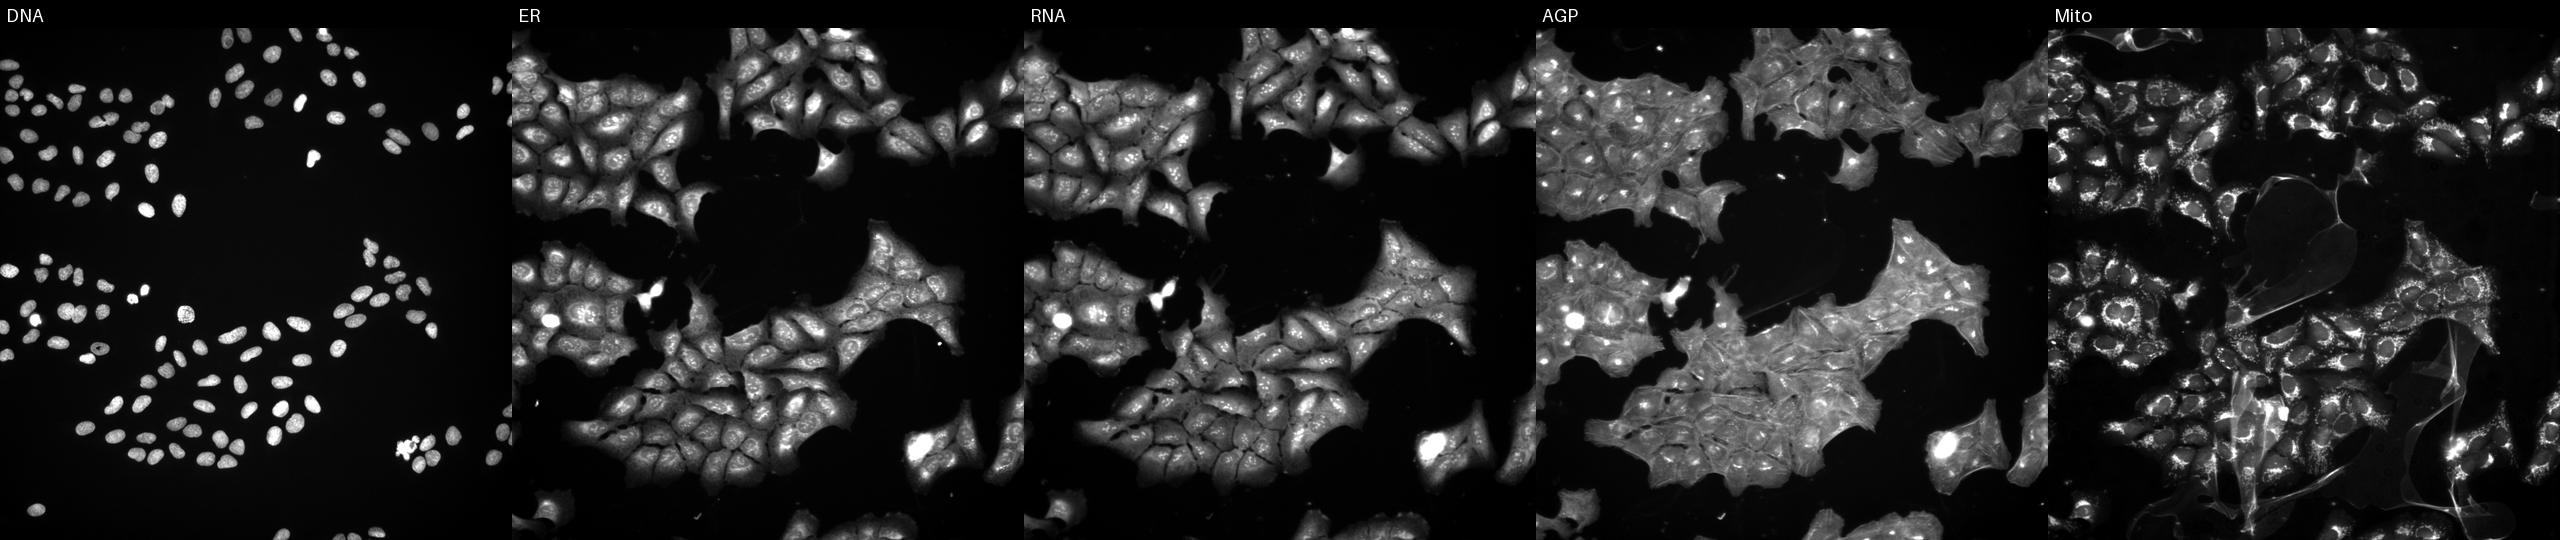
This image strip shows the five Cell Painting channels for a single field of U2OS cells exposed to DMSO alone as a negative control (JUMP id JCP2022_033924). Channels (left→right): DNA (nuclei); ER (endoplasmic reticulum); RNA (nucleoli and cytoplasmic RNA); AGP (actin cytoskeleton, Golgi, and plasma membrane); Mito (mitochondria).